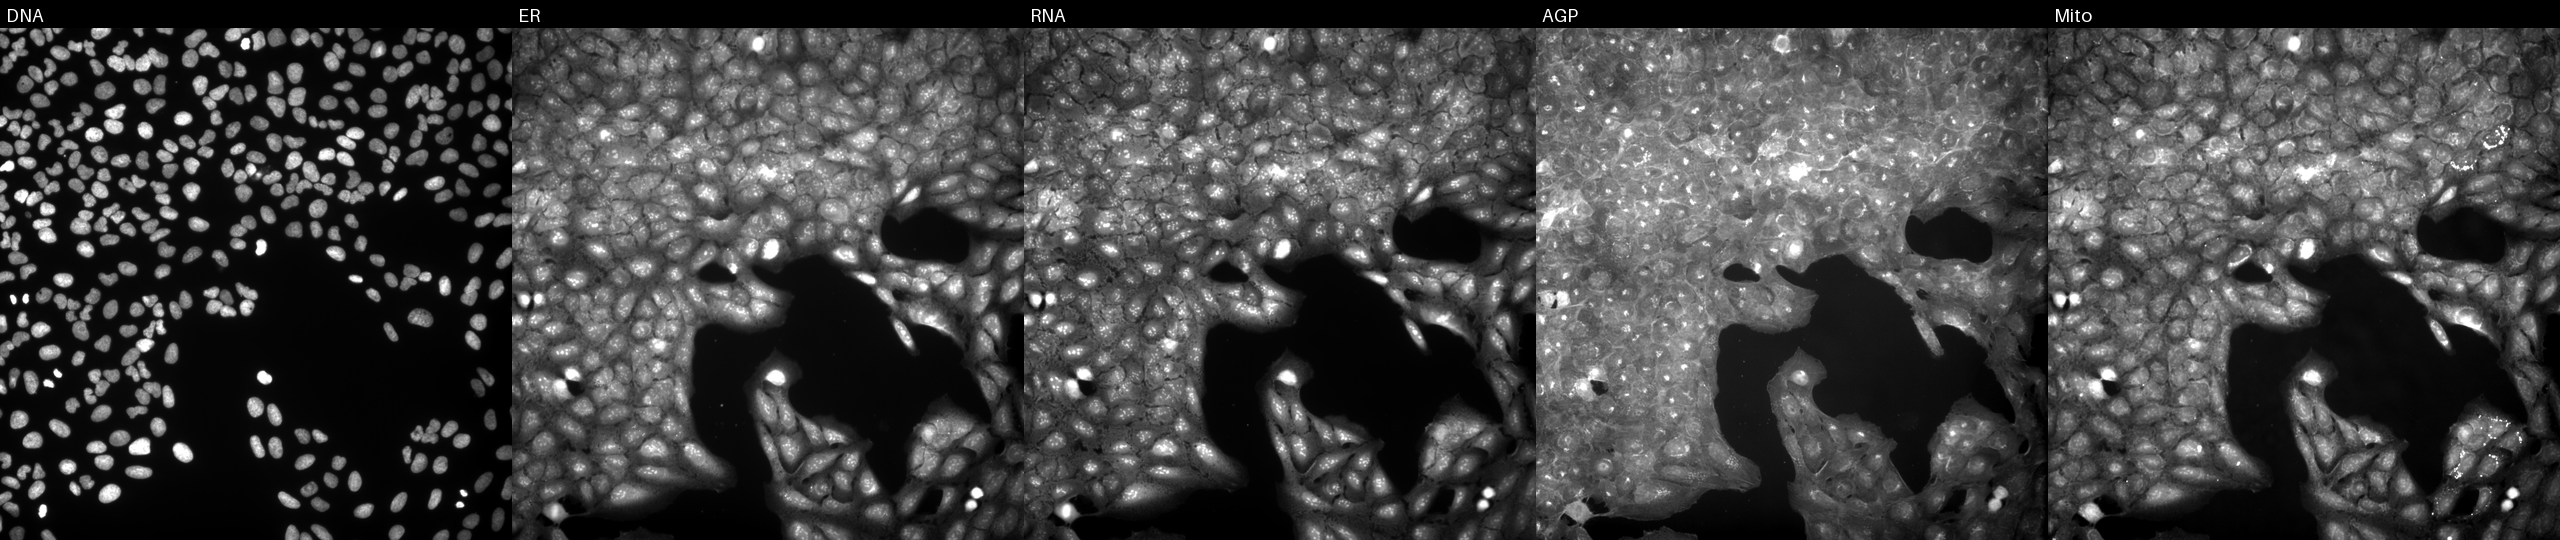
JUMP Cell Painting — COMPOUND plate. U2OS cells perturbed with a small-molecule compound (JUMP id JCP2022_114356). Panels show, left to right, Hoechst 33342, concanavalin A, SYTO 14, phalloidin and WGA, MitoTracker. Source 9, plate GR00003382, well L35.